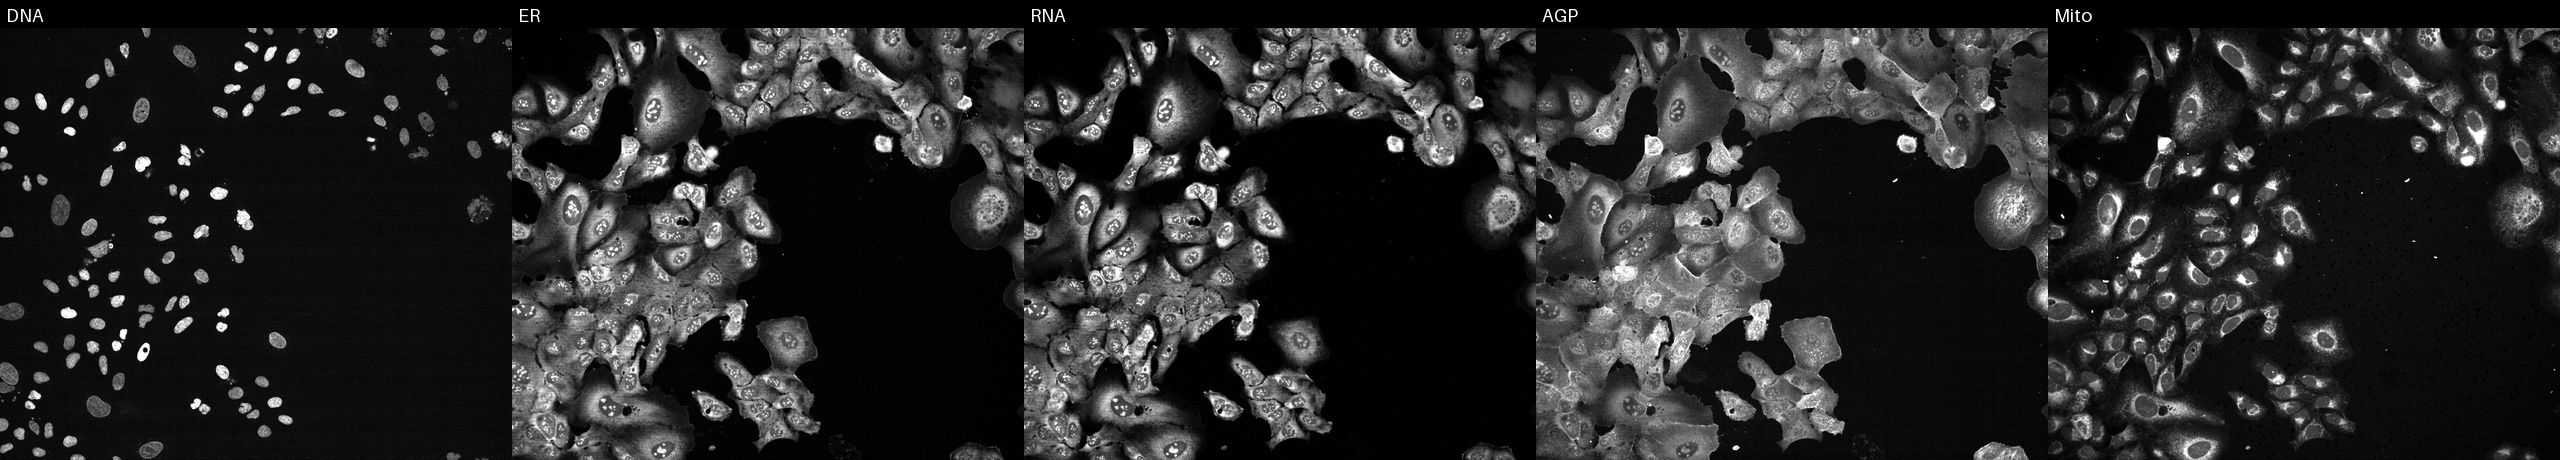
From left to right: DNA (nuclei); ER (endoplasmic reticulum); RNA (nucleoli and cytoplasmic RNA); AGP (actin cytoskeleton, Golgi, and plasma membrane); Mito (mitochondria). U2OS osteosarcoma cells following CRISPR knockout of UGT3A1 (JUMP id JCP2022_807533). Cell Painting assay, JUMP-CP dataset. Source 13, plate CP-CC9-R2-01, well G20.